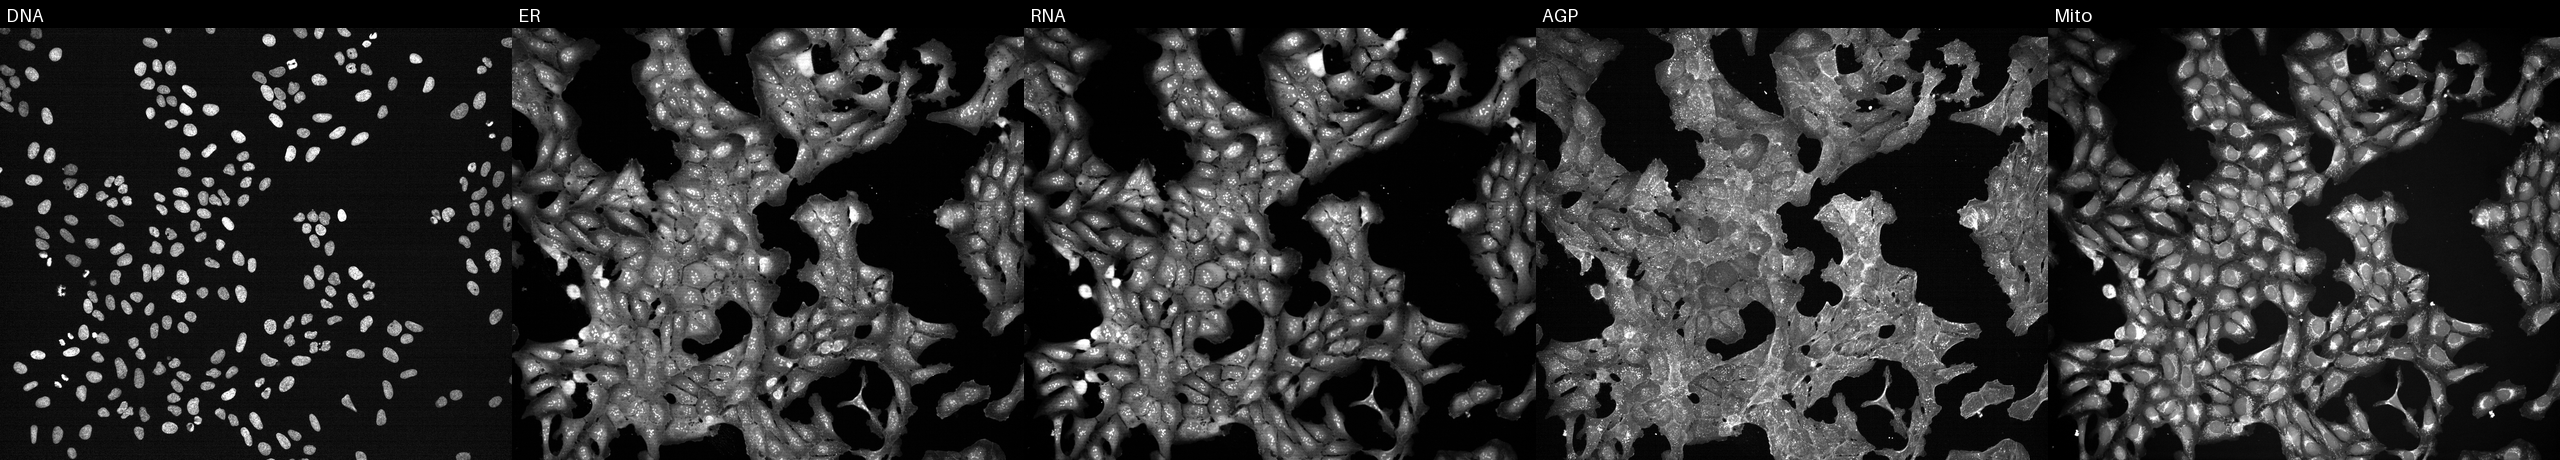
JUMP Cell Painting — TARGET2 plate. U2OS cells exposed to DMSO alone as a negative control (JUMP id JCP2022_033924). The five panels, left to right, show DNA (nuclei); ER (endoplasmic reticulum); RNA (nucleoli and cytoplasmic RNA); AGP (actin cytoskeleton, Golgi, and plasma membrane); Mito (mitochondria).